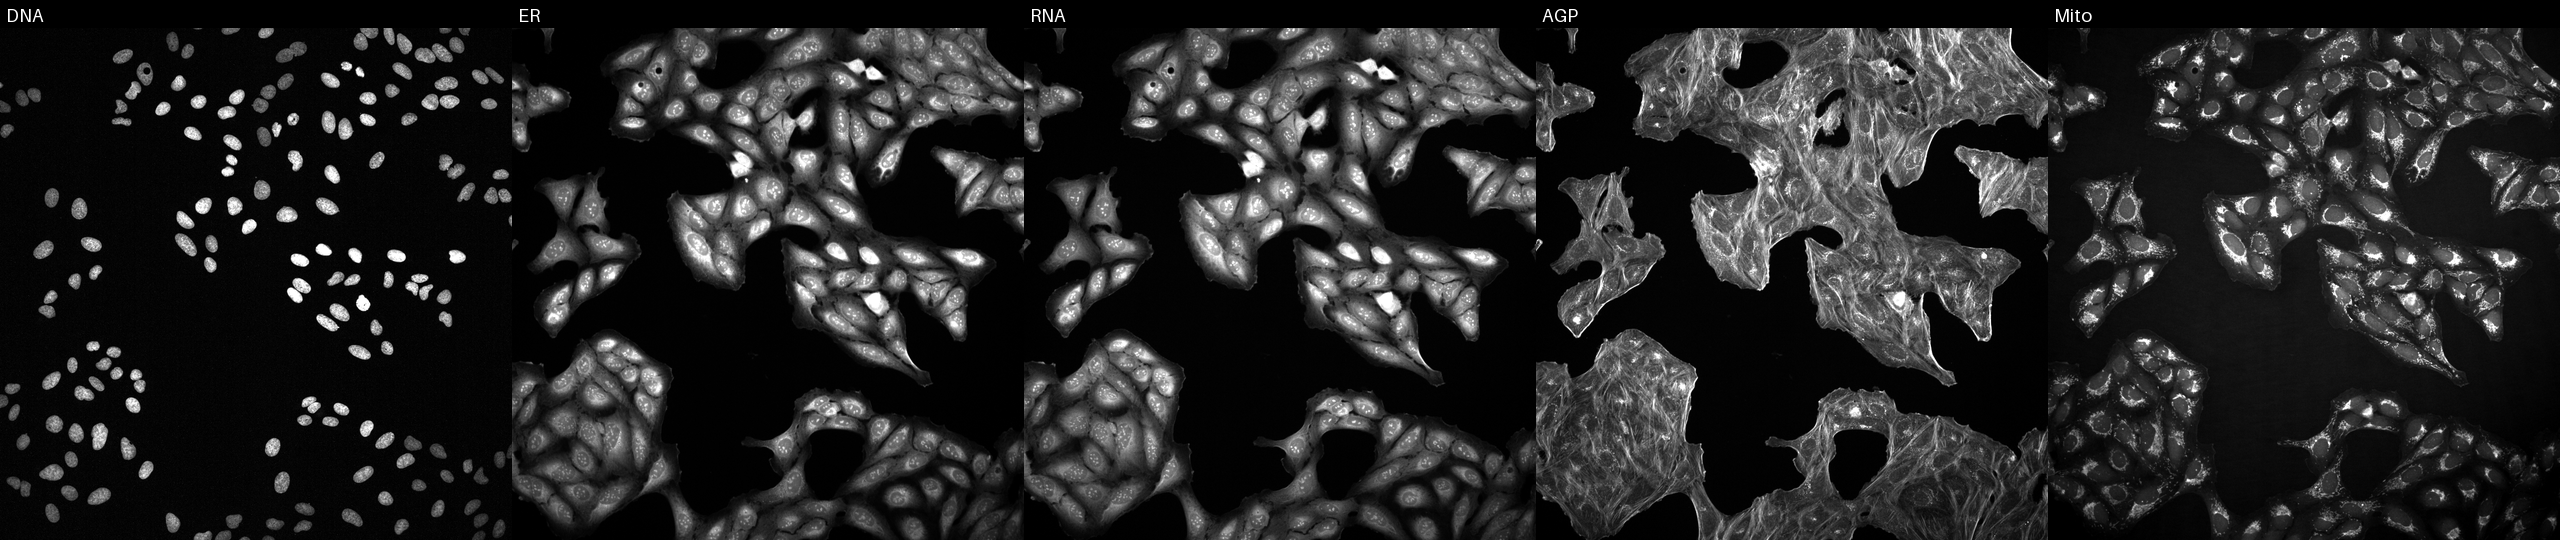
High-content fluorescence microscopy (Cell Painting). Cell line: U2OS. Perturbation: perturbed with a small-molecule compound. From left to right: Hoechst 33342, concanavalin A, SYTO 14, phalloidin and WGA, MitoTracker.